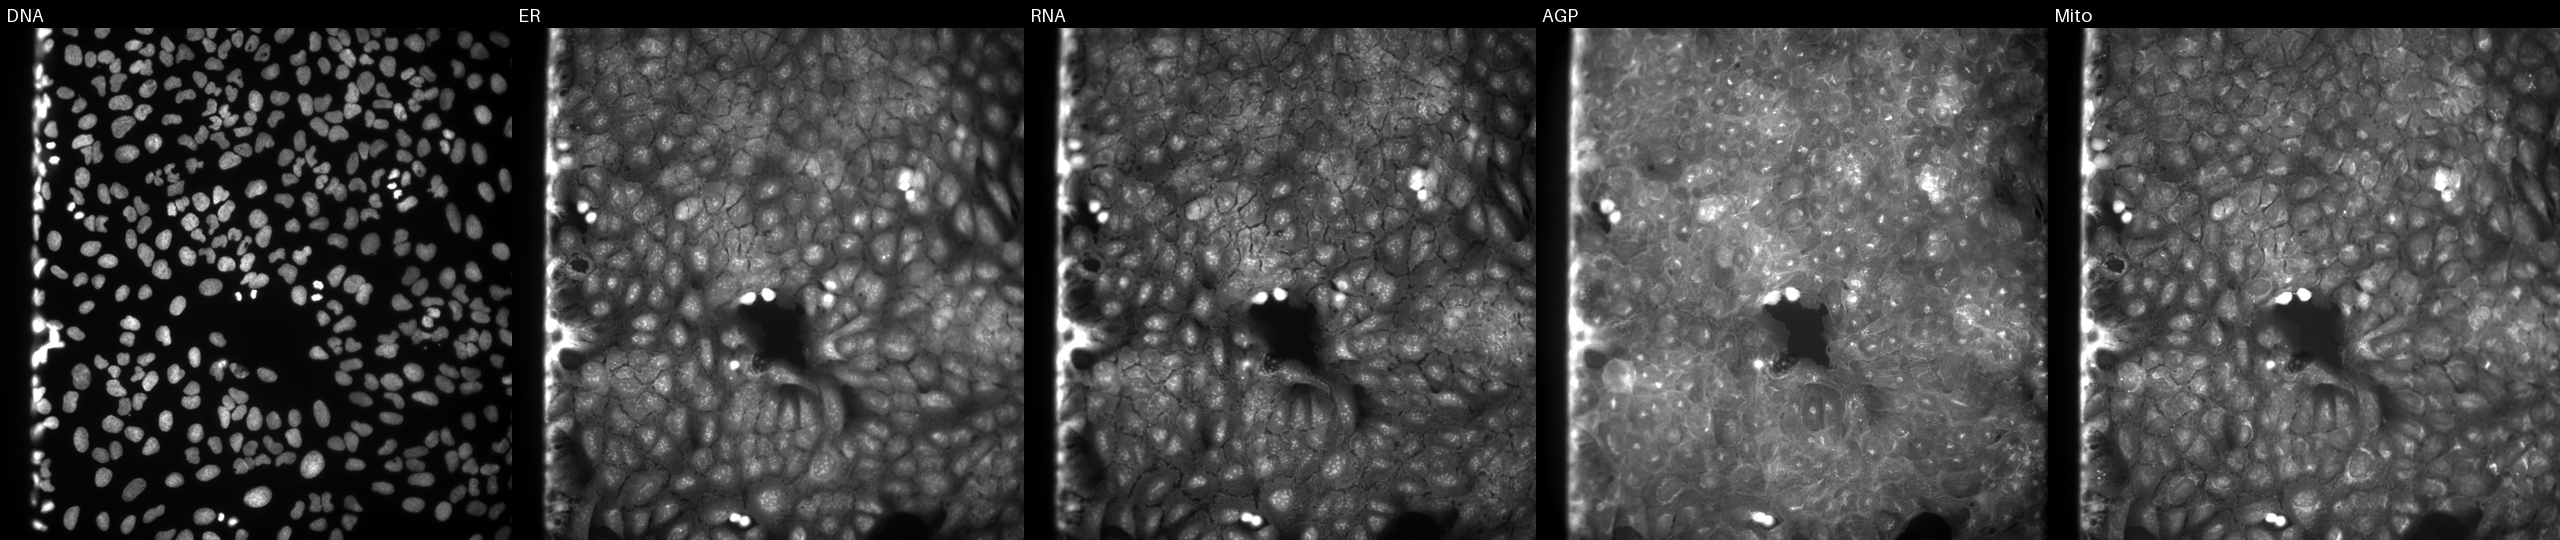
High-content fluorescence microscopy (Cell Painting). Cell line: U2OS. Perturbation: treated with DMSO vehicle only (negative control) (JUMP id JCP2022_033924). Channels (left→right): DNA, ER, RNA, AGP, and Mito. Source 9, plate GR00003382, well I02.